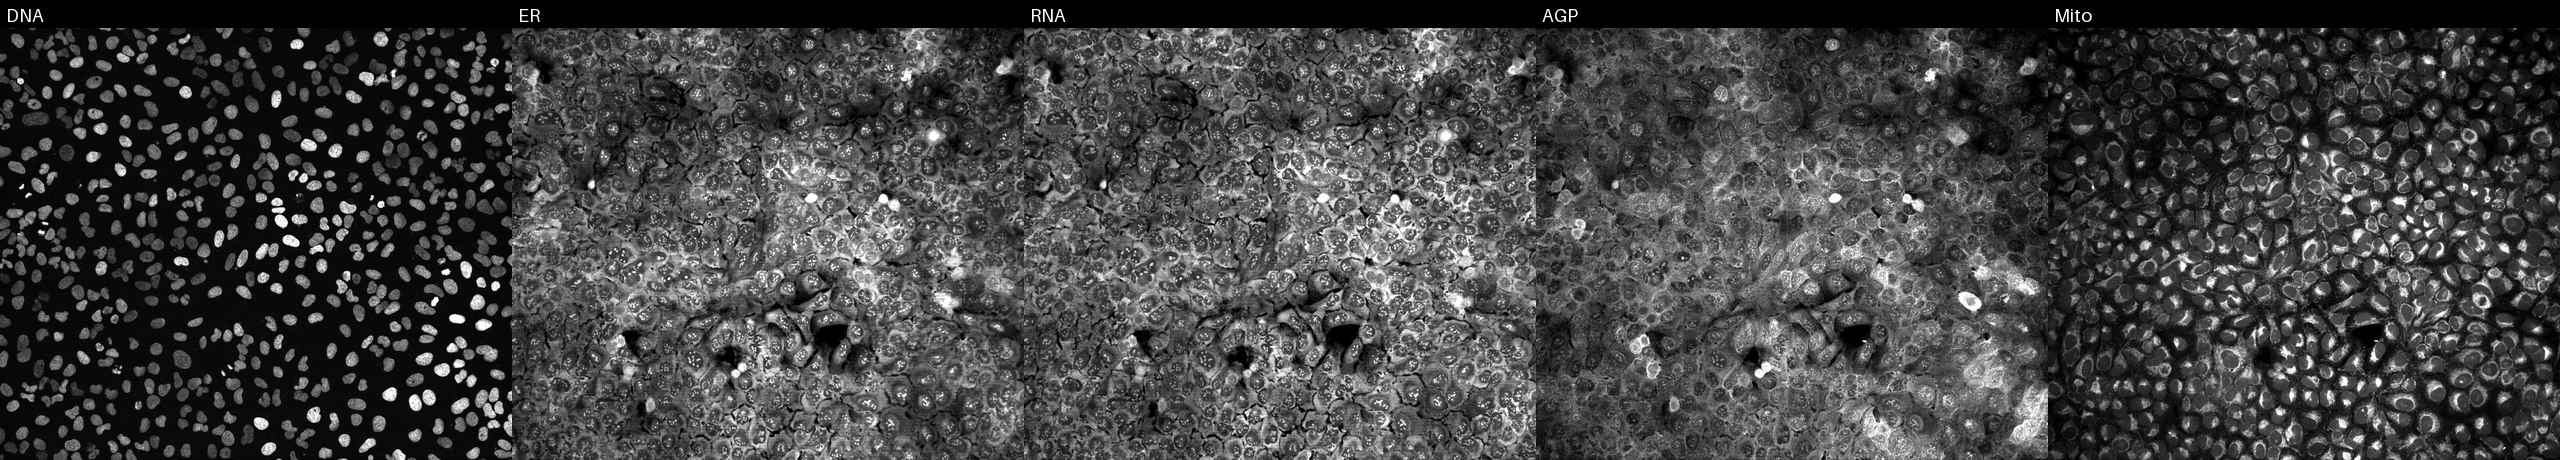
U2OS cells, Cell Painting assay, with a non-targeting CRISPR guide (negative control). The five panels, left to right, show Hoechst 33342, concanavalin A, SYTO 14, phalloidin and WGA, MitoTracker. Each panel is percentile-stretched 16-bit fluorescence.